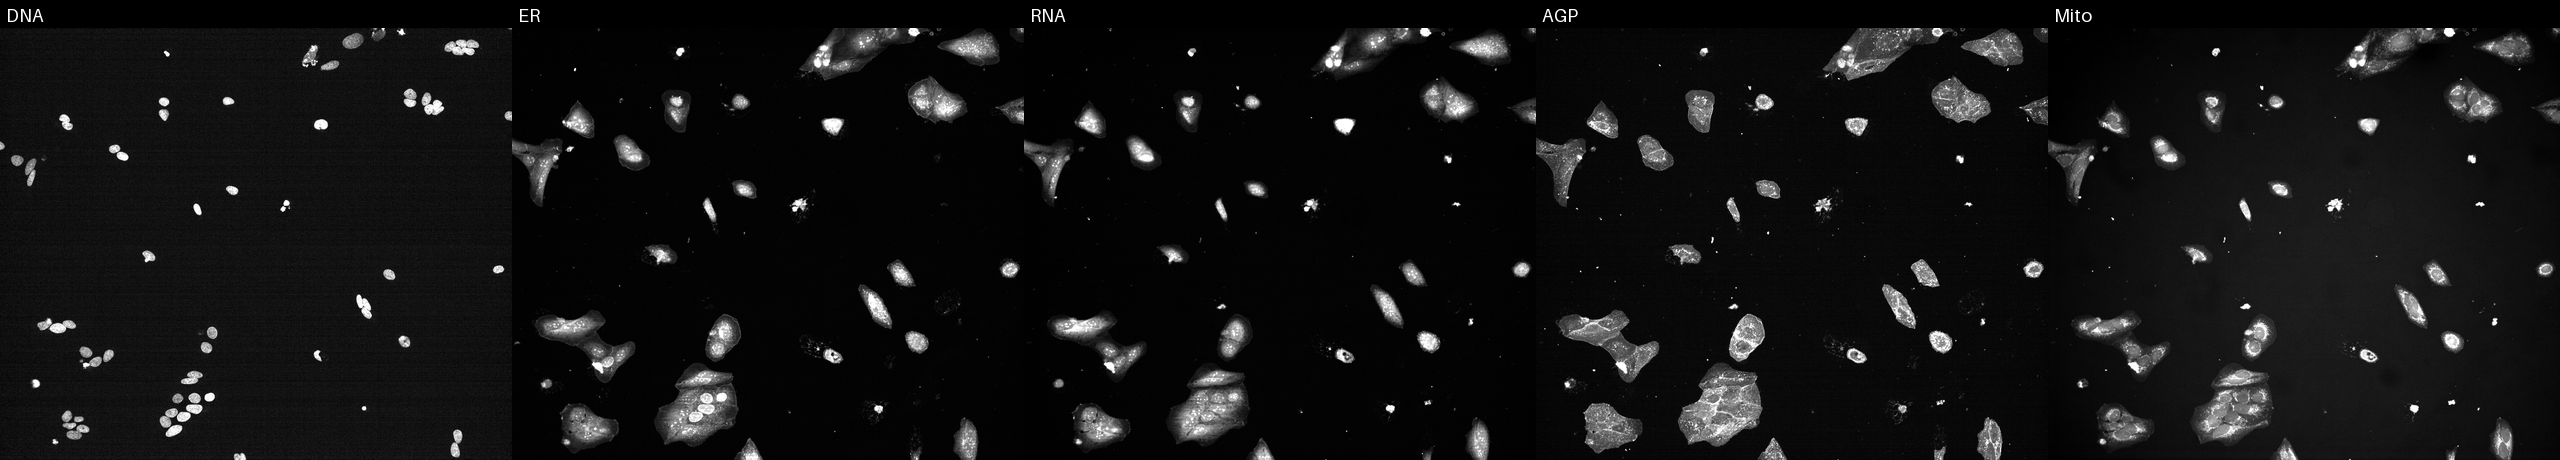
High-content fluorescence microscopy (Cell Painting). Cell line: U2OS. Perturbation: exposed to a small-molecule compound (InChIKey ZWVZORIKUNOTCS-UHFFFAOYSA-N) (JUMP id JCP2022_116188). From left to right: DNA, ER, RNA, AGP, and Mito.